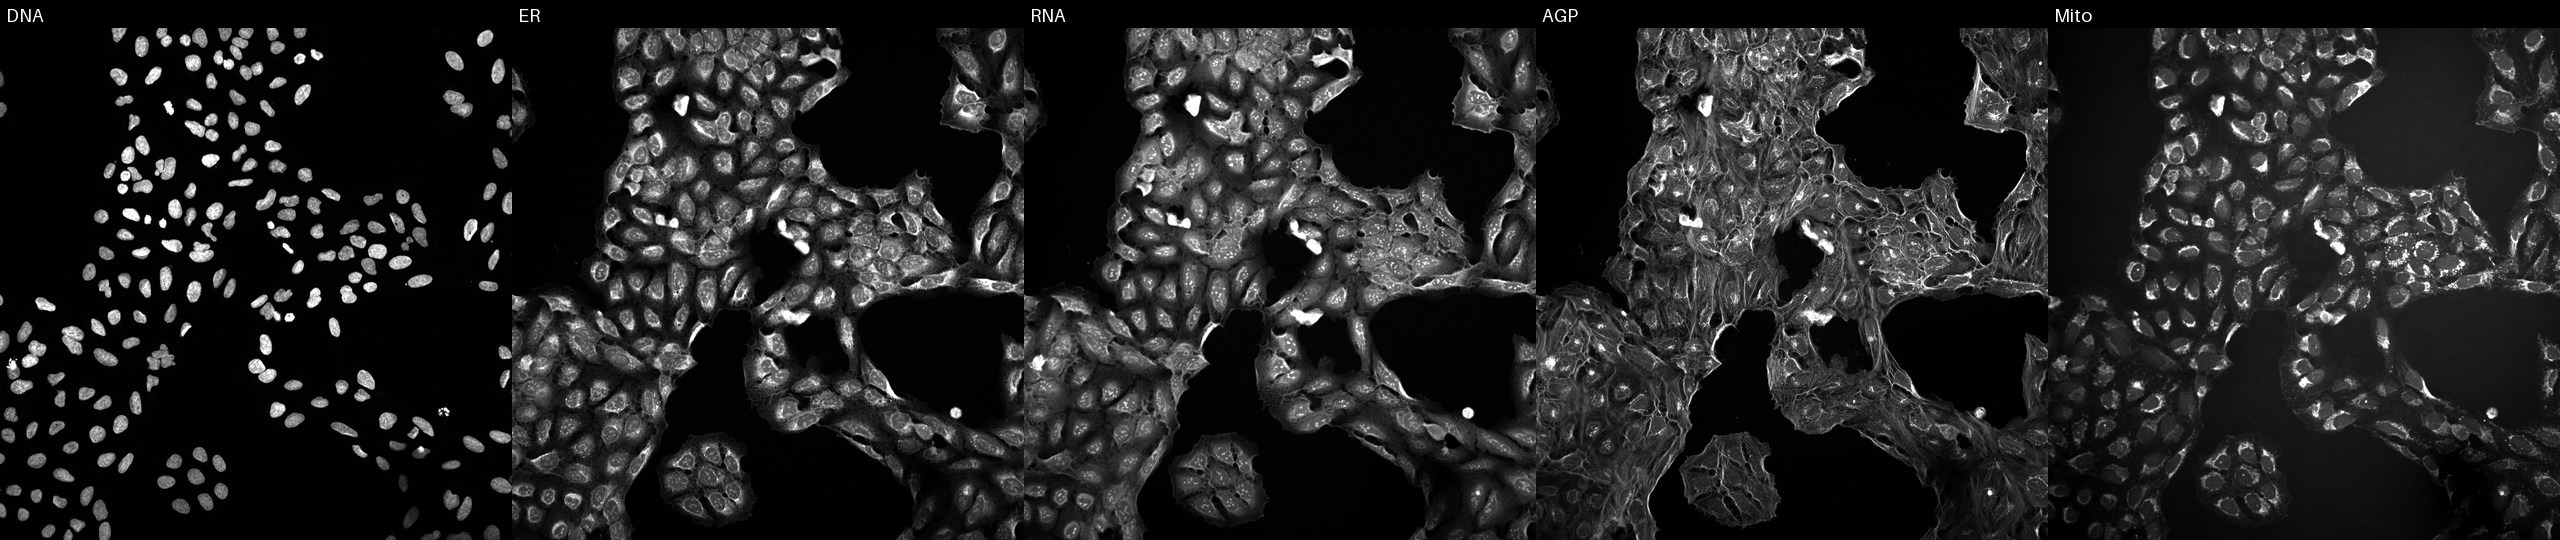
From left to right: DNA, ER, RNA, AGP, and Mito. U2OS osteosarcoma cells untreated (empty-well control). Cell Painting assay, JUMP-CP dataset.